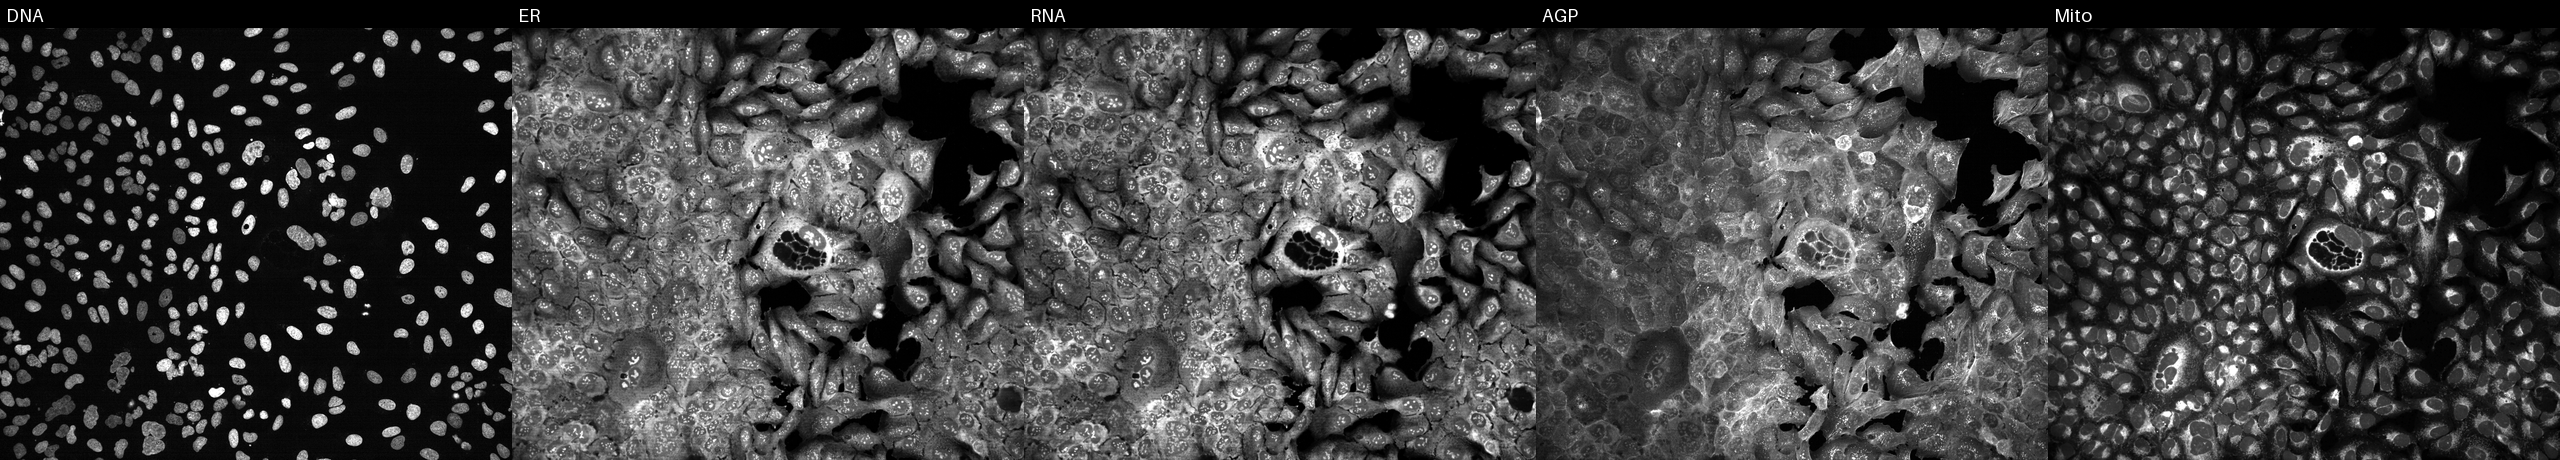
JUMP Cell Painting — CRISPR plate. U2OS cells CRISPR-edited to disrupt KLK12. Panels show, left to right, Hoechst 33342, concanavalin A, SYTO 14, phalloidin and WGA, MitoTracker.